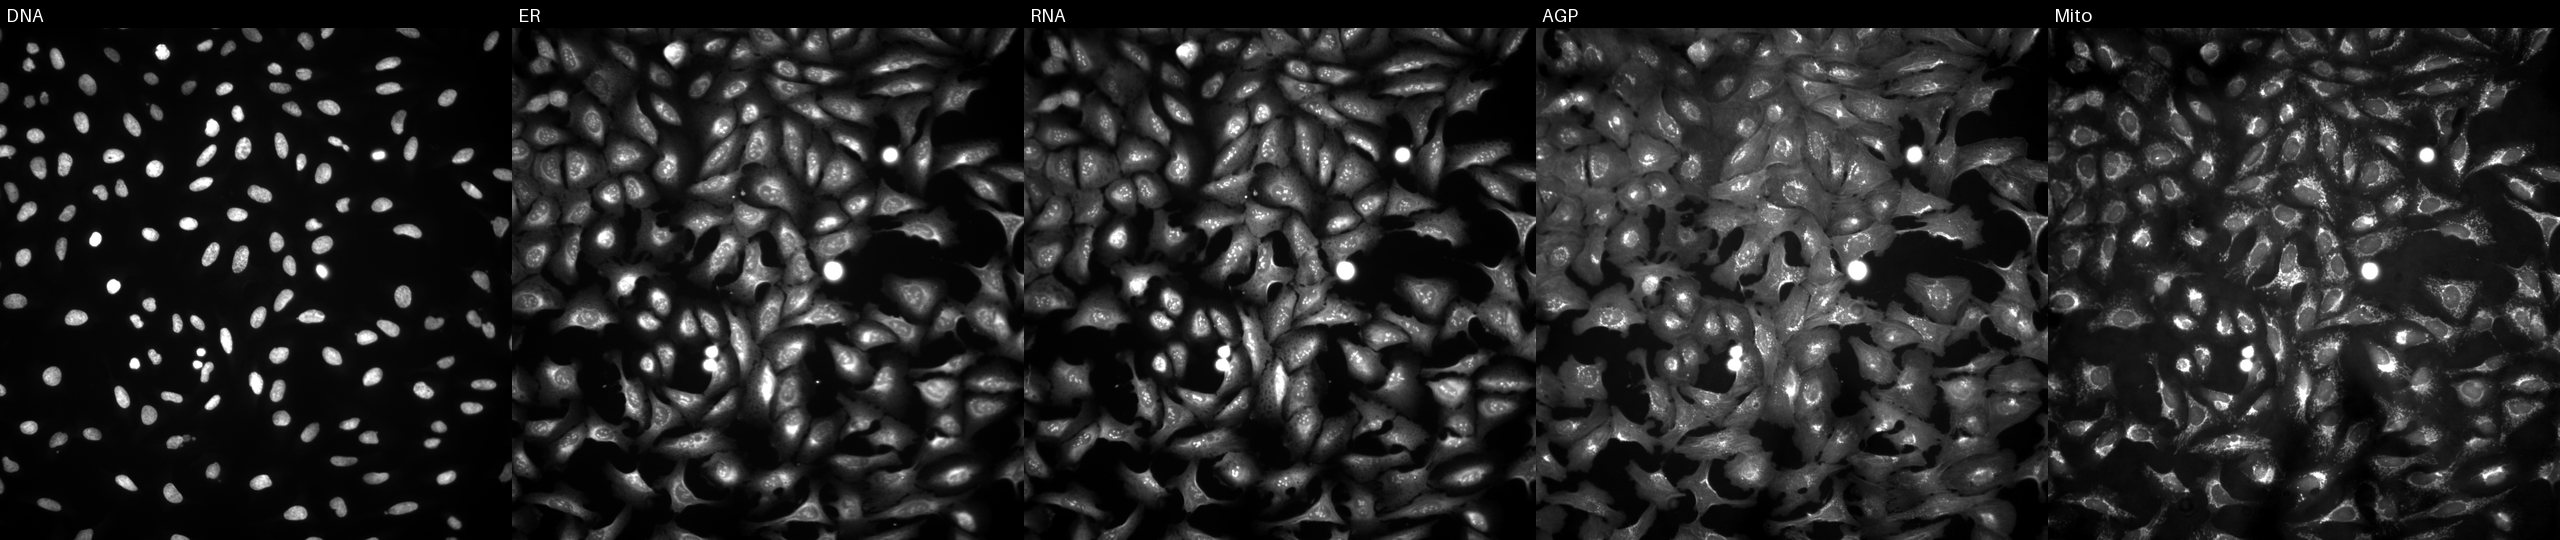
U2OS cells, Cell Painting assay, with PUM3 overexpressed (ORF) (JUMP id JCP2022_907025). Panels show, left to right, Hoechst 33342, concanavalin A, SYTO 14, phalloidin and WGA, MitoTracker. Each panel is percentile-stretched 16-bit fluorescence.